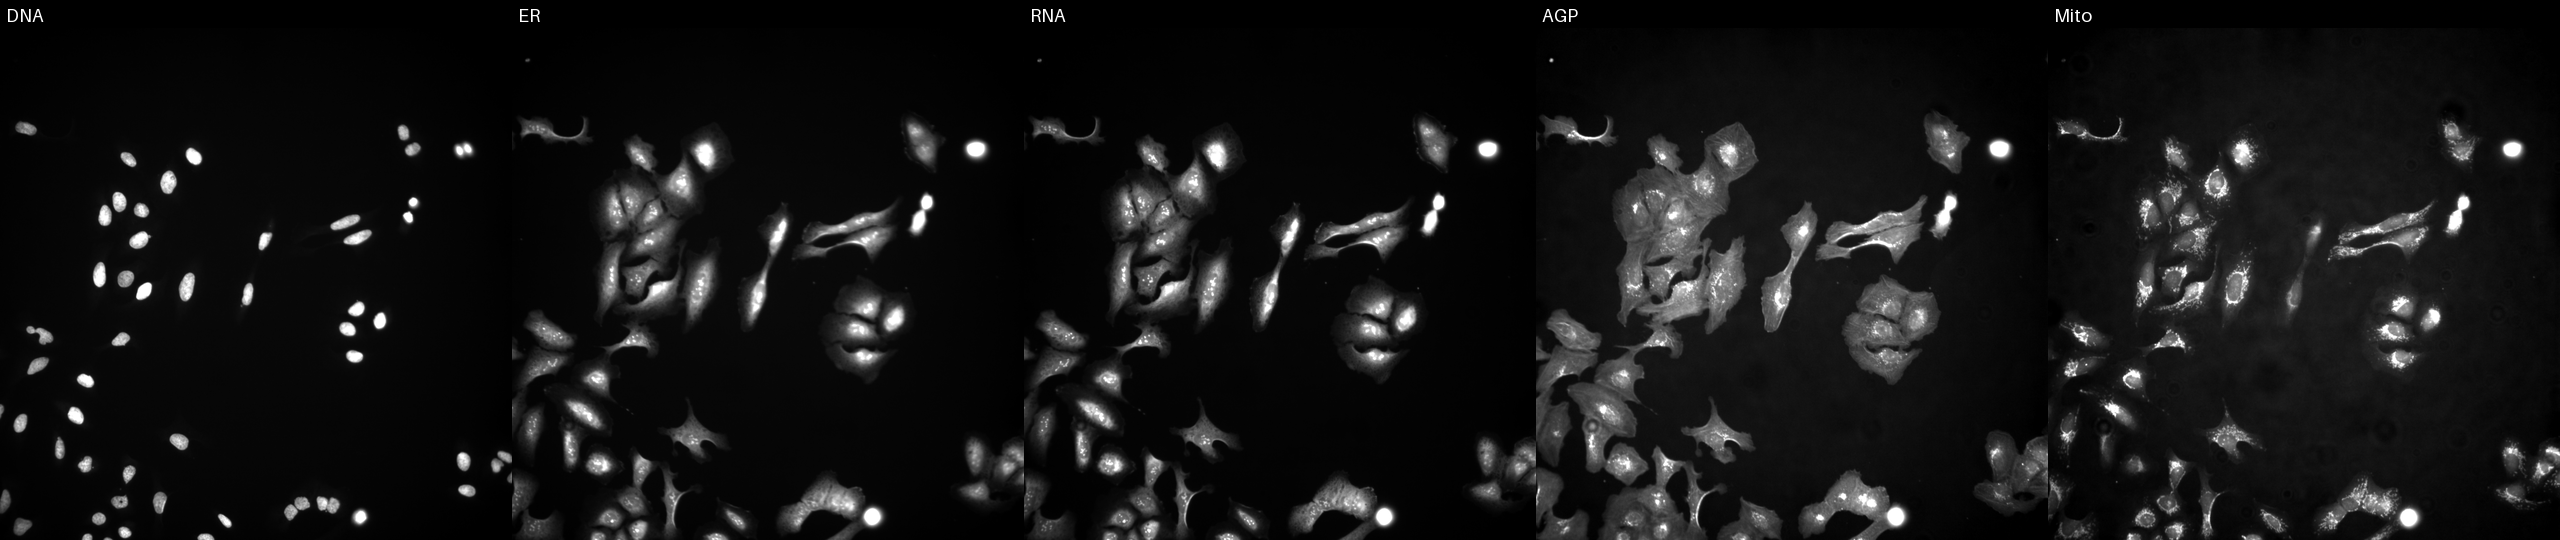
High-content fluorescence microscopy (Cell Painting). Cell line: U2OS. Perturbation: with RFX6 overexpressed (ORF). Channels (left→right): DNA, ER, RNA, AGP, and Mito.